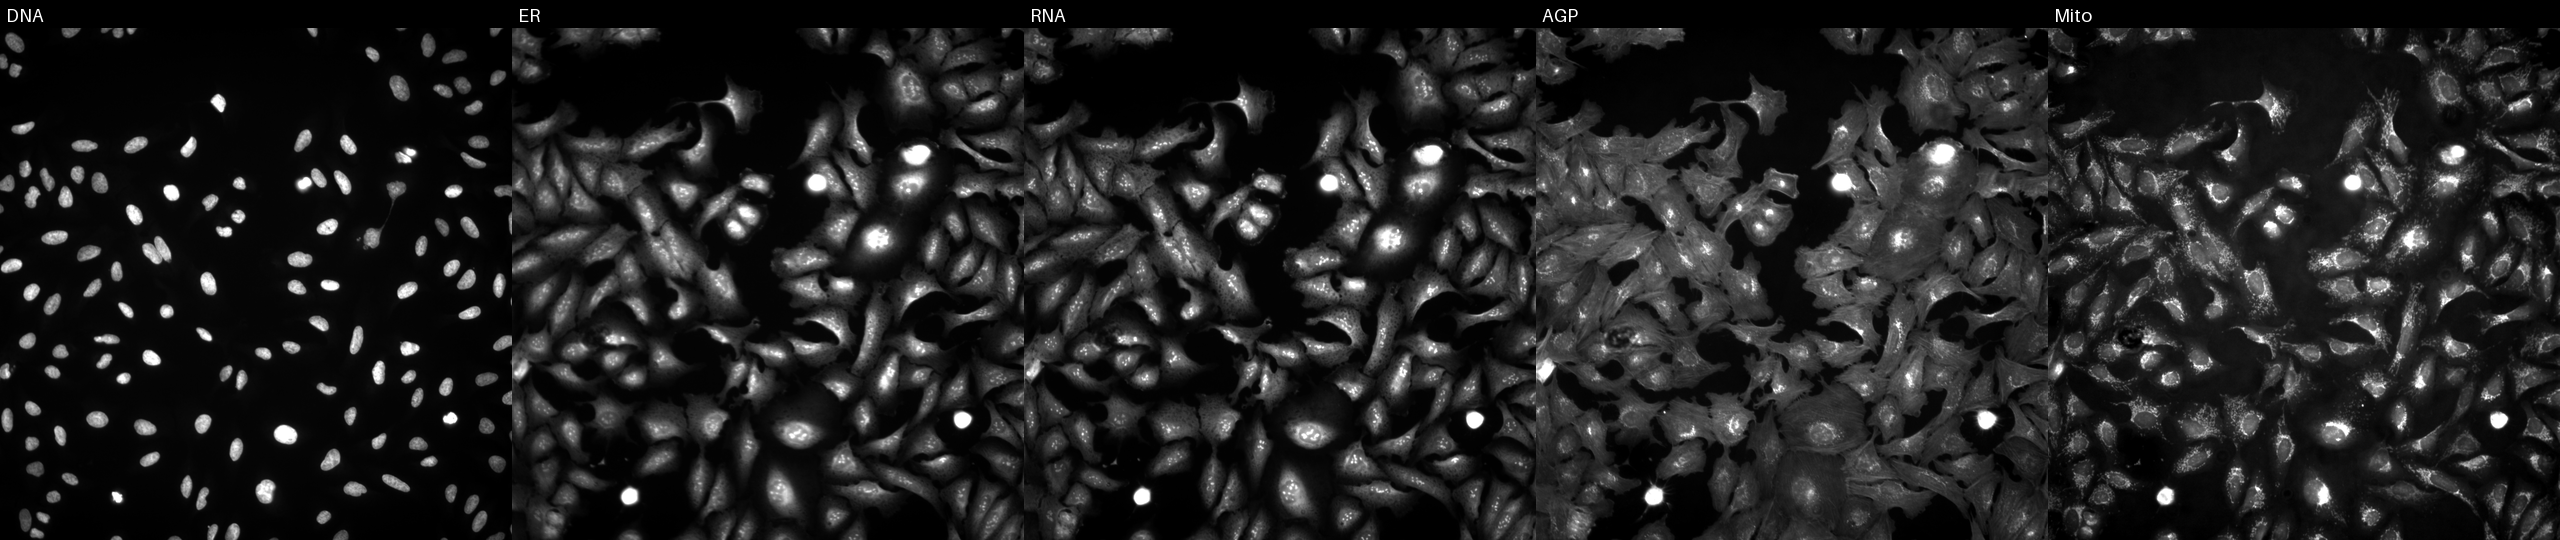
JUMP Cell Painting — ORF plate. U2OS cells with CBLB overexpressed (ORF). From left to right: DNA, ER, RNA, AGP, and Mito. Source 4, plate BR00124784, well M03.